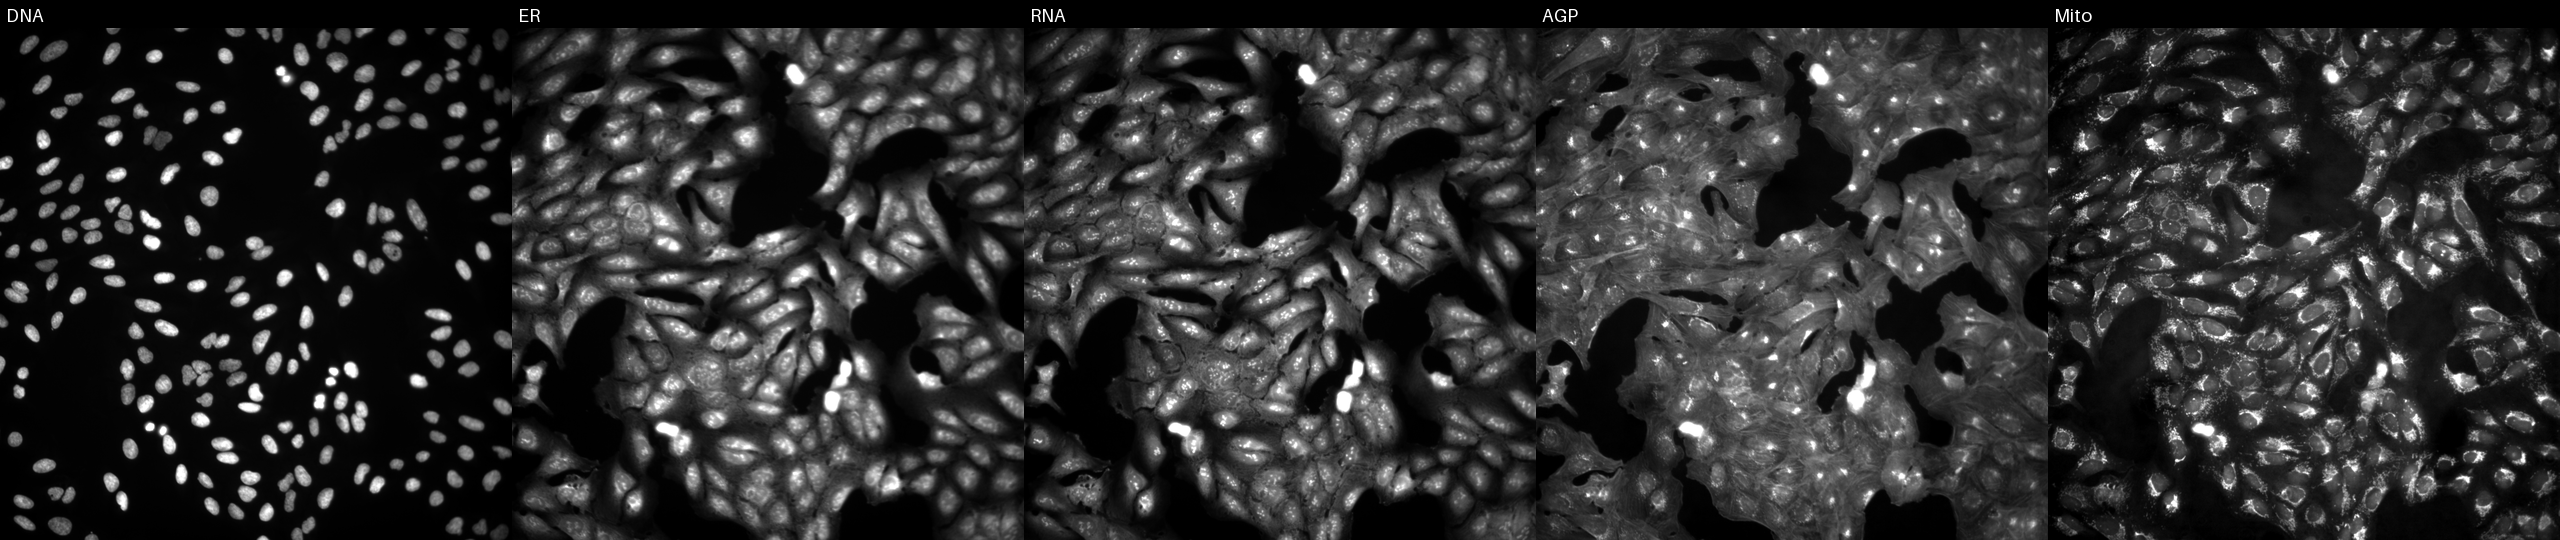
High-content fluorescence microscopy (Cell Painting). Cell line: U2OS. Perturbation: in an empty control well (no perturbation). From left to right: DNA, ER, RNA, AGP, and Mito. Source 4, plate BR00123946, well C18.